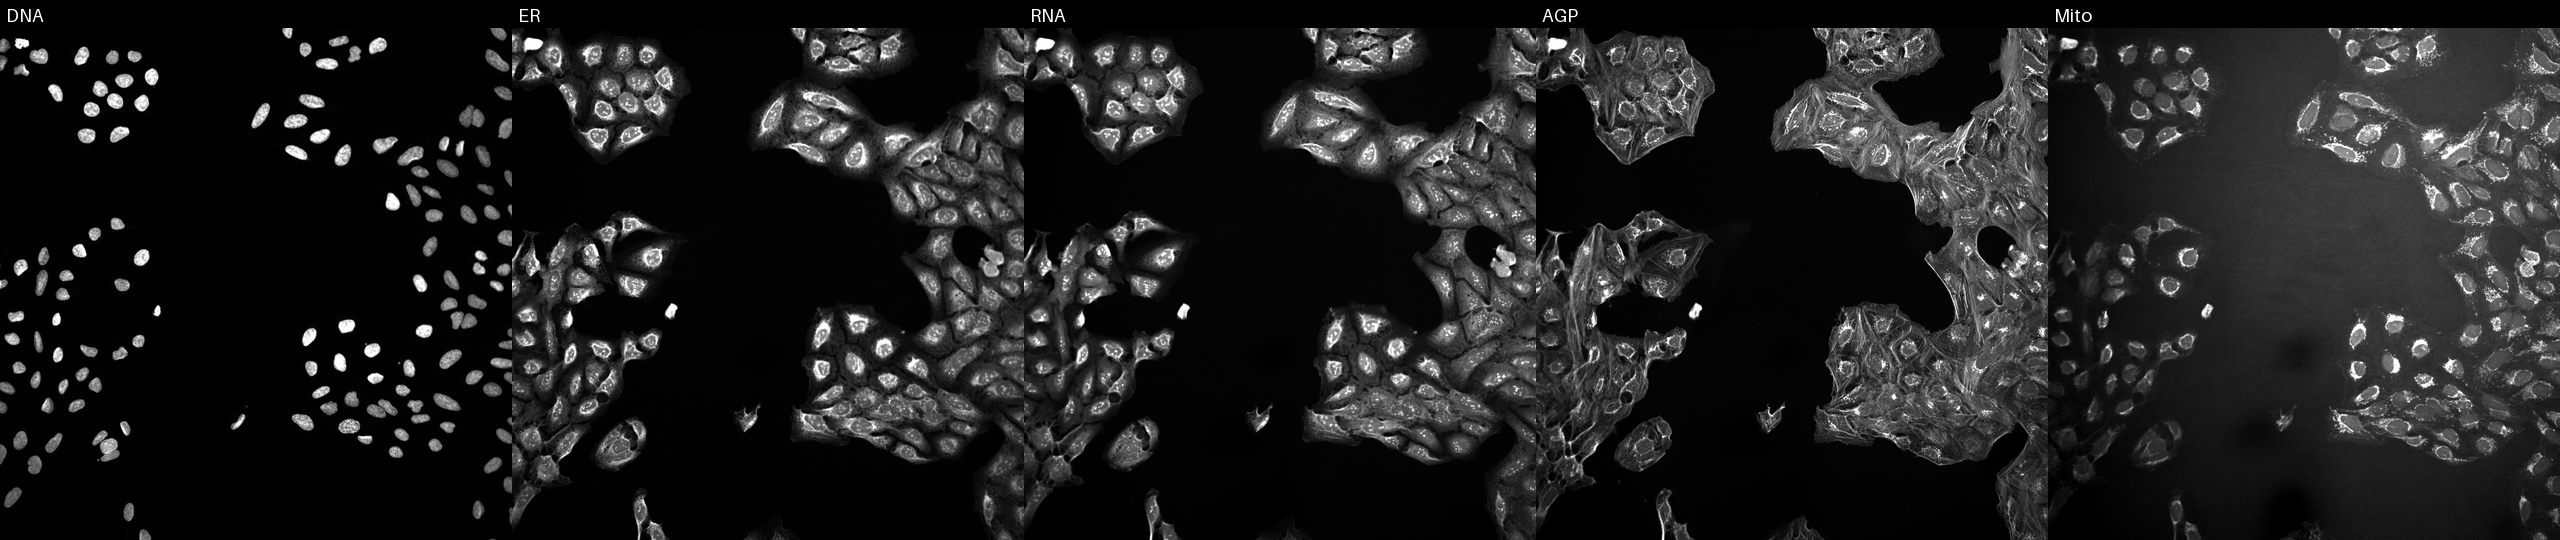
JUMP Cell Painting — COMPOUND plate. U2OS cells untreated (empty-well control) (JUMP id JCP2022_999999). Channels (left→right): DNA, ER, RNA, AGP, and Mito. Source 10, plate Dest210531-152324, well B18.